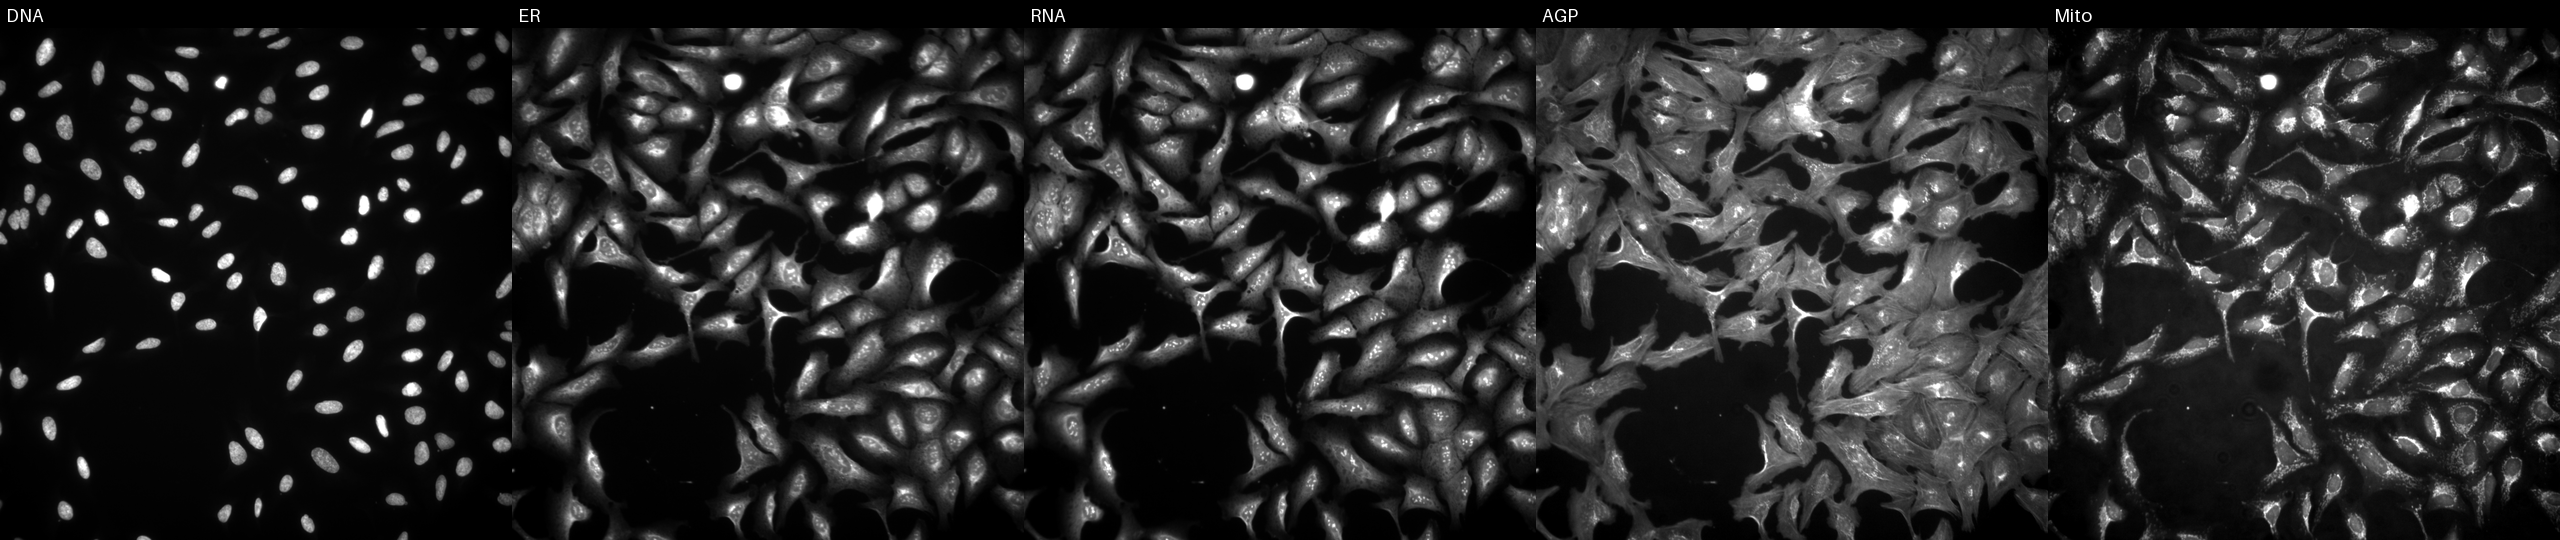
Five-channel Cell Painting image of U2OS cells overexpressing ACOT8 via ORF transduction. The five panels, left to right, show Hoechst 33342, concanavalin A, SYTO 14, phalloidin and WGA, MitoTracker. Source 4, plate BR00123509, well C20.